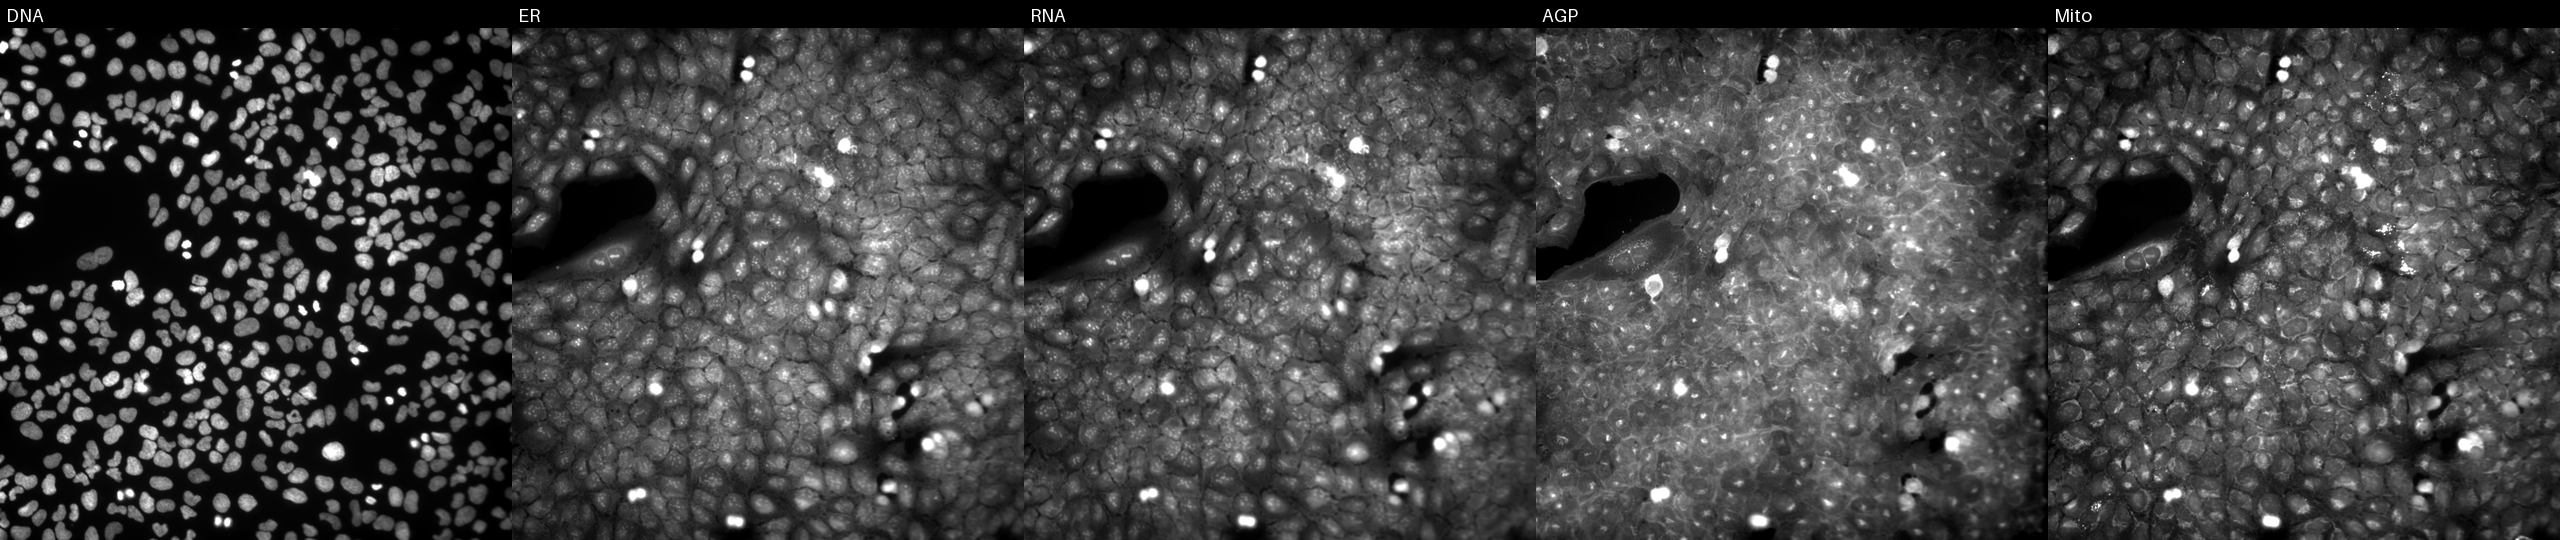
Five-channel Cell Painting image of U2OS cells exposed to a small-molecule compound. From left to right: DNA, ER, RNA, AGP, and Mito.